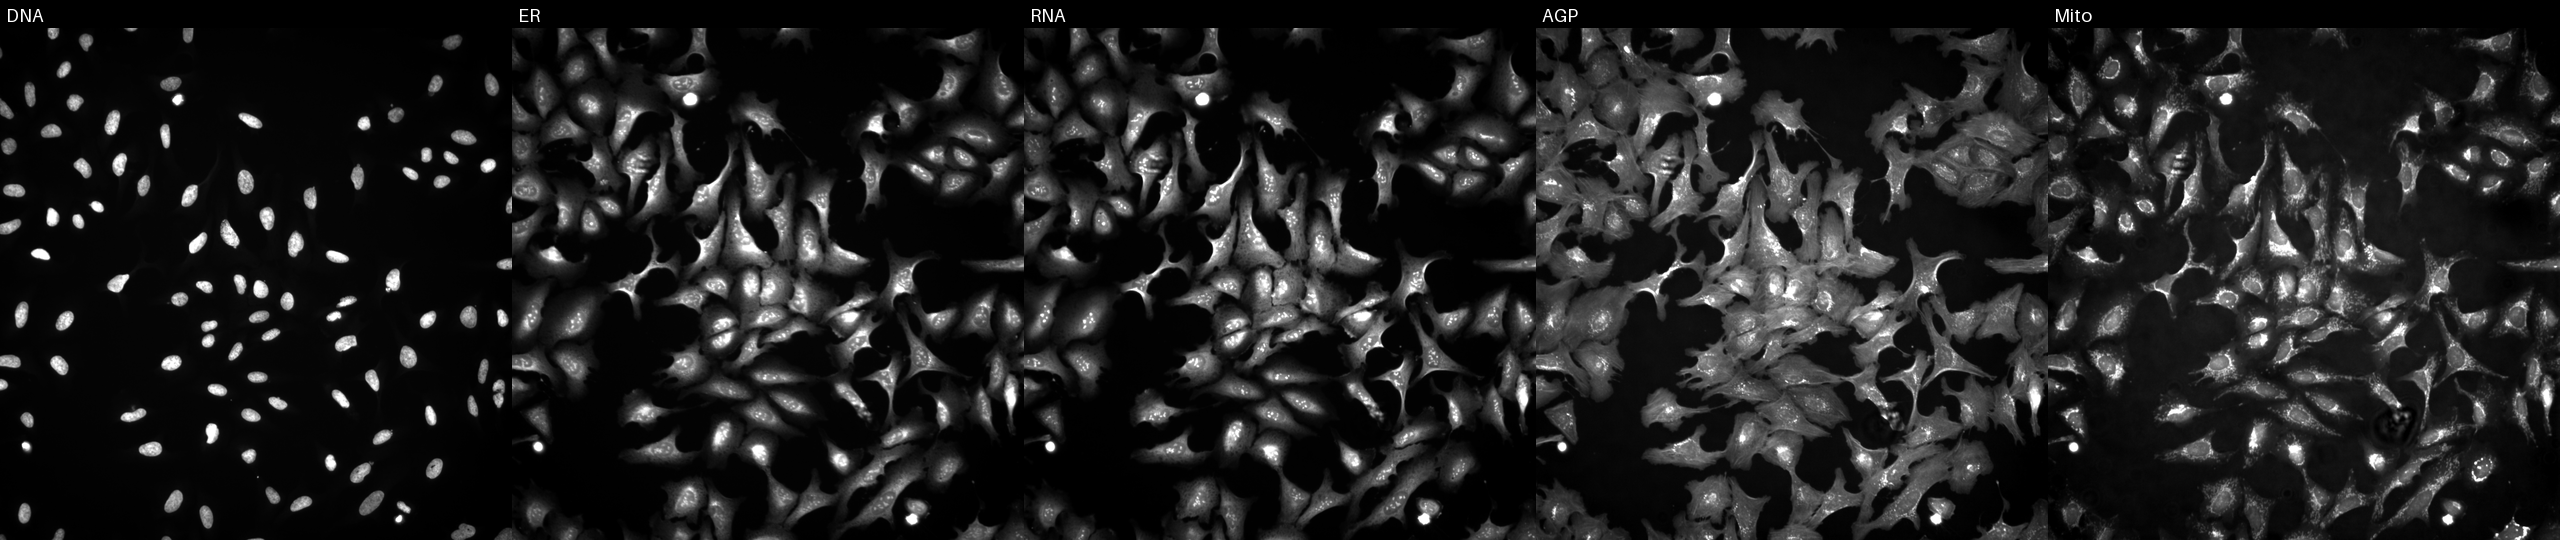
U2OS cells, Cell Painting assay, with BRD3 overexpressed (ORF). Panels show, left to right, Hoechst 33342, concanavalin A, SYTO 14, phalloidin and WGA, MitoTracker. Each panel is percentile-stretched 16-bit fluorescence.